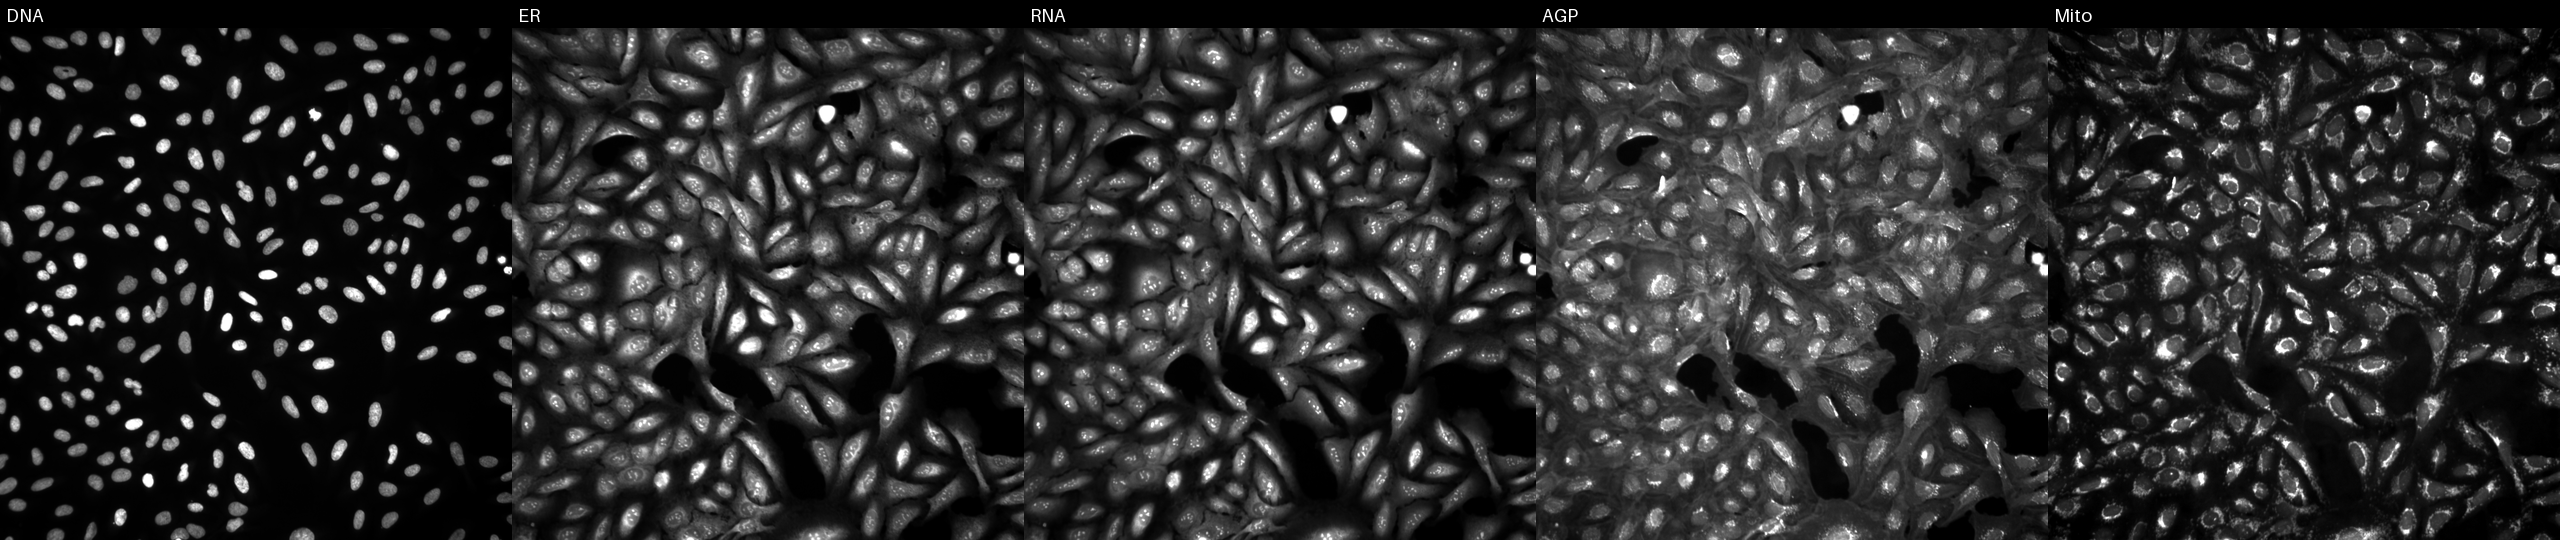
JUMP Cell Painting — ORF plate. U2OS cells untreated (empty-well control) (JUMP id JCP2022_999999). The five panels, left to right, show DNA (nuclei); ER (endoplasmic reticulum); RNA (nucleoli and cytoplasmic RNA); AGP (actin cytoskeleton, Golgi, and plasma membrane); Mito (mitochondria).